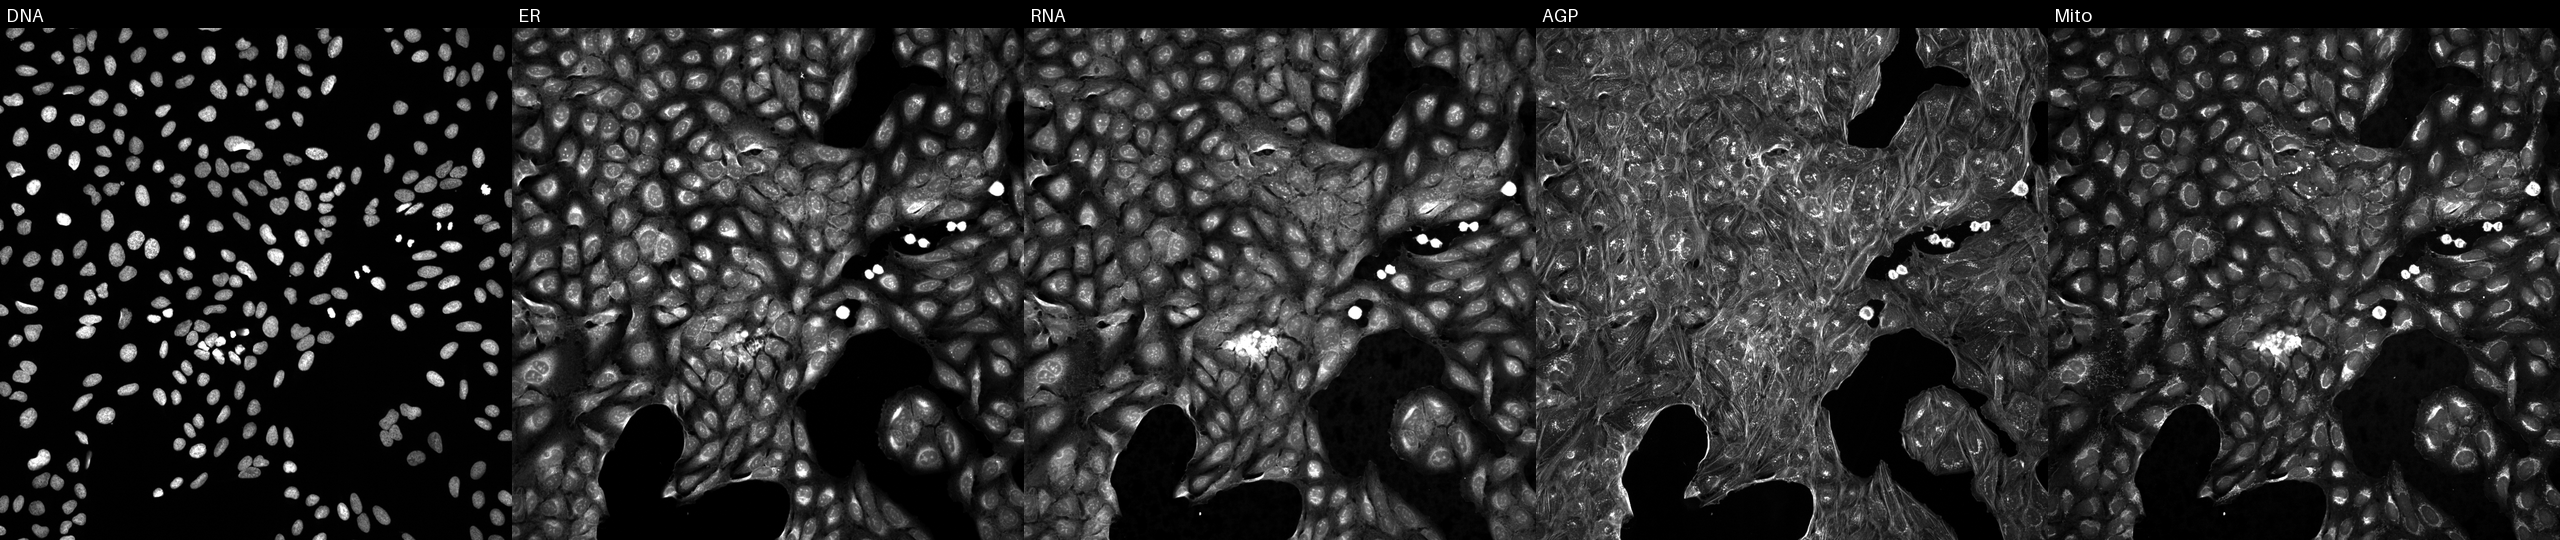
The five panels, left to right, show DNA (nuclei); ER (endoplasmic reticulum); RNA (nucleoli and cytoplasmic RNA); AGP (actin cytoskeleton, Golgi, and plasma membrane); Mito (mitochondria). U2OS osteosarcoma cells treated with DMSO vehicle only (negative control). Cell Painting assay, JUMP-CP dataset.